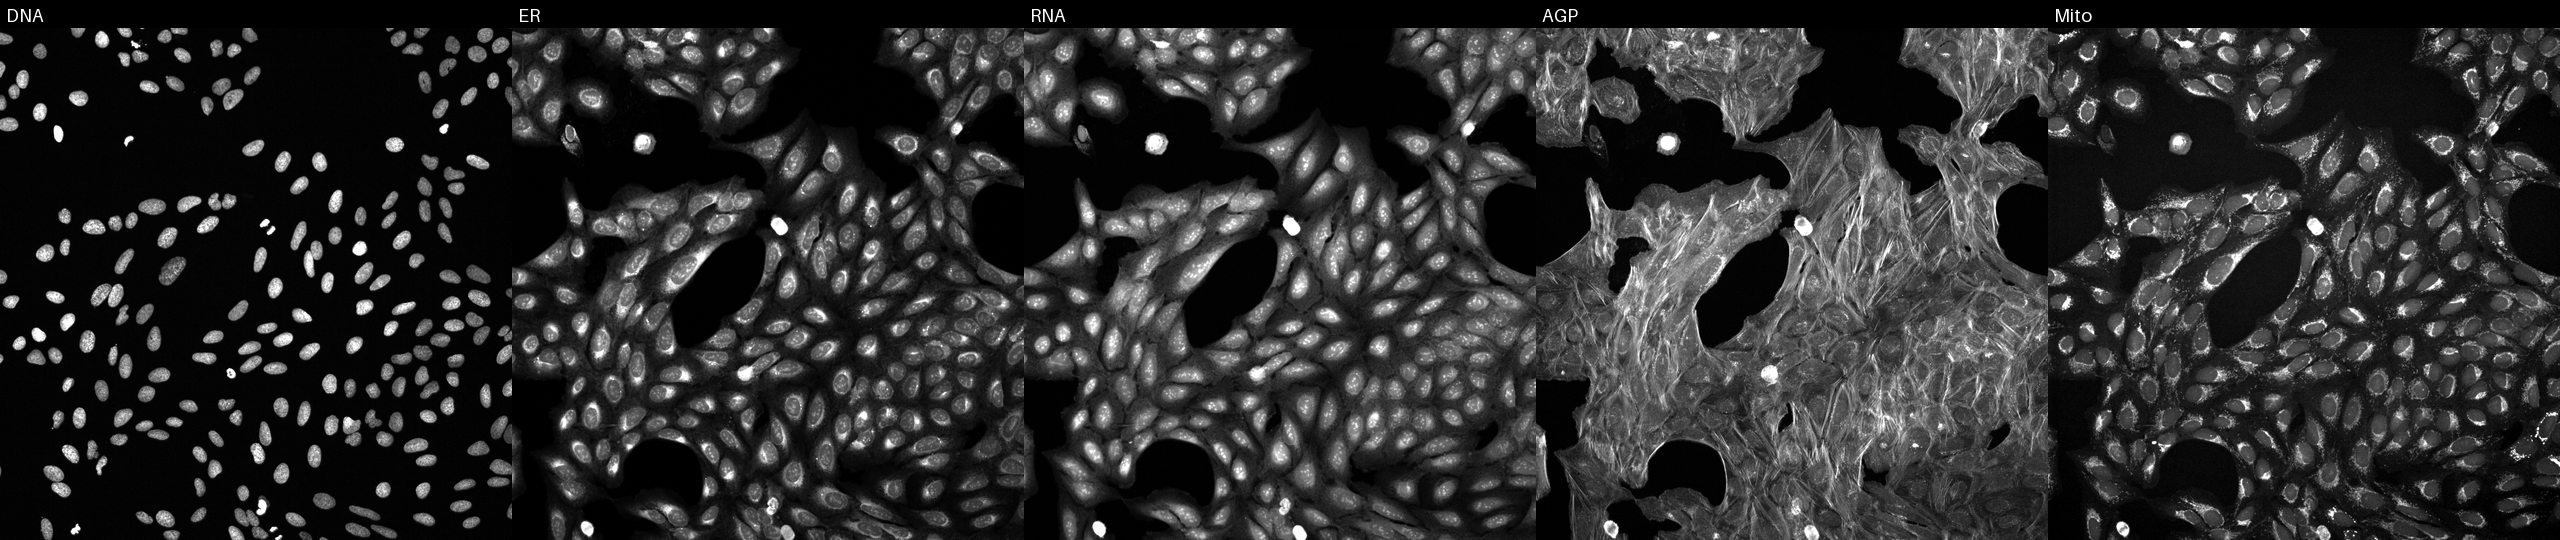
JUMP Cell Painting — COMPOUND plate. U2OS cells perturbed with a small-molecule compound (InChIKey XXXRGMDWXMARBV-UHFFFAOYSA-N) (JUMP id JCP2022_106775). From left to right: DNA (nuclei); ER (endoplasmic reticulum); RNA (nucleoli and cytoplasmic RNA); AGP (actin cytoskeleton, Golgi, and plasma membrane); Mito (mitochondria). Source 6, plate 110000293083, well H10.